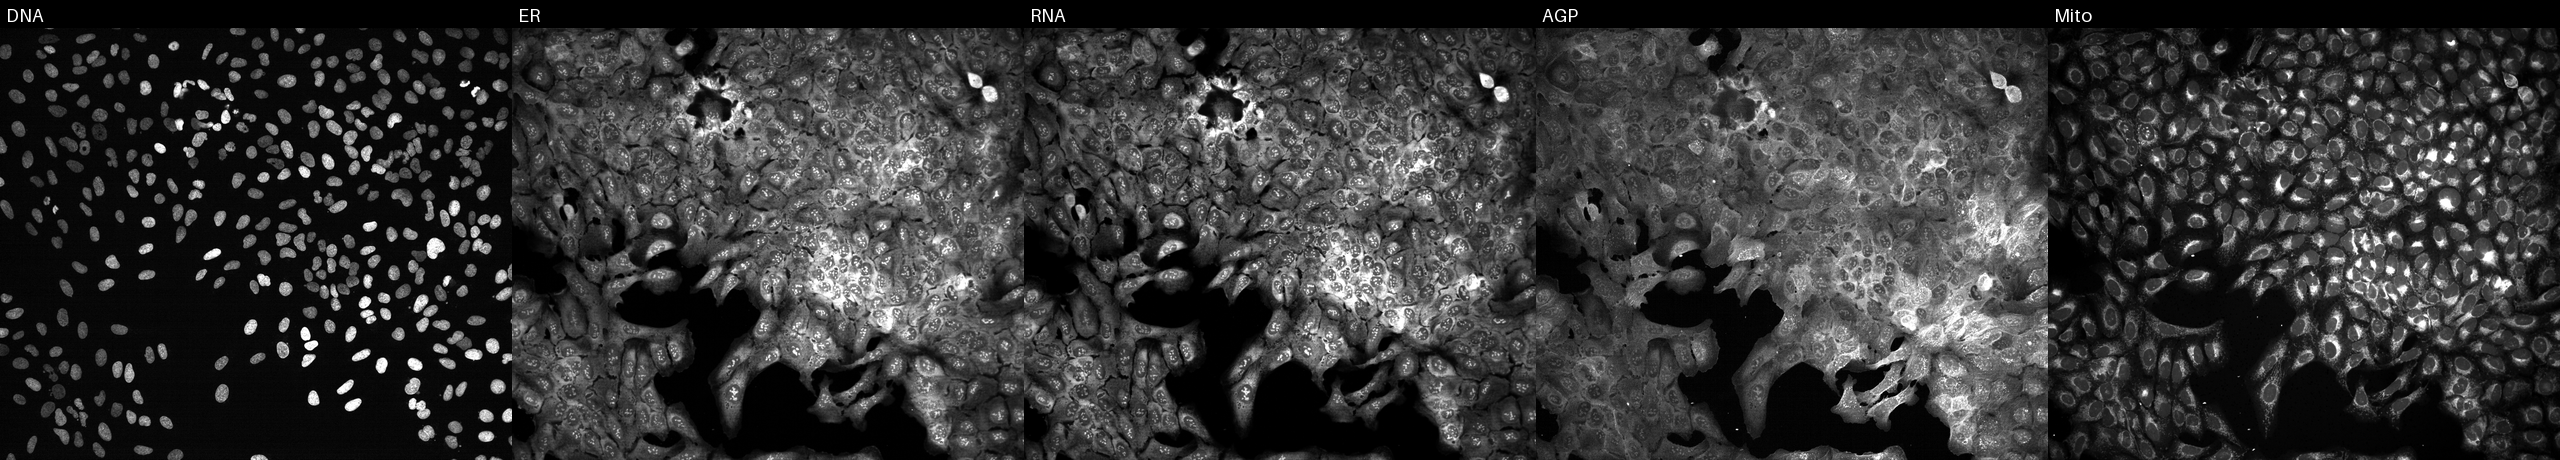
High-content fluorescence microscopy (Cell Painting). Cell line: U2OS. Perturbation: following CRISPR knockout of NUDT13. The five panels, left to right, show Hoechst 33342, concanavalin A, SYTO 14, phalloidin and WGA, MitoTracker.